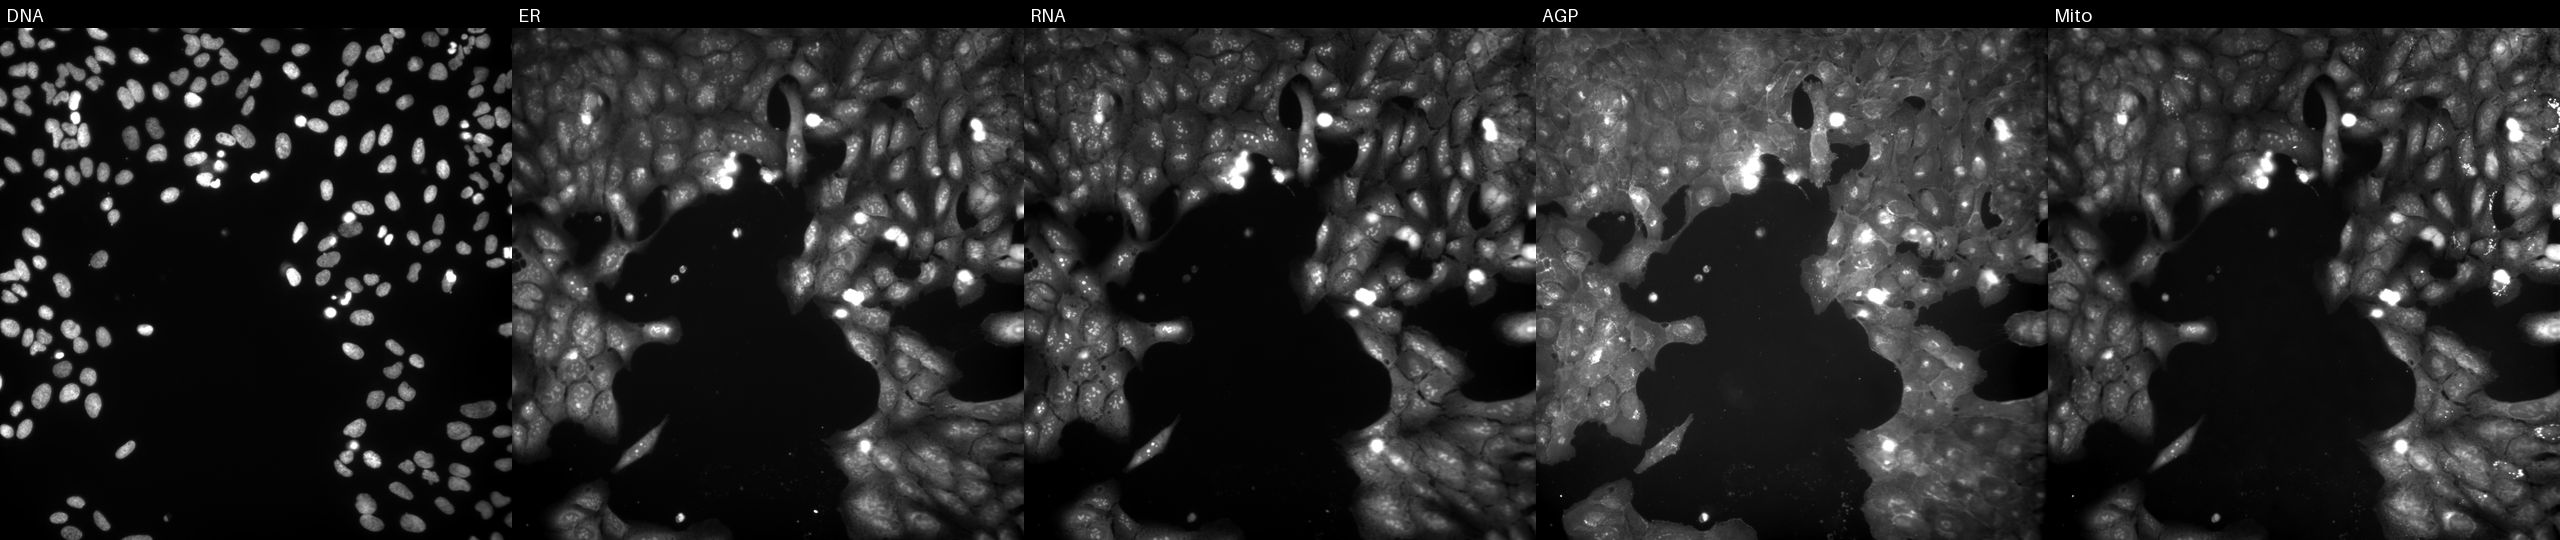
This image strip shows the five Cell Painting channels for a single field of U2OS cells treated with a small-molecule compound. The five panels, left to right, show DNA (nuclei); ER (endoplasmic reticulum); RNA (nucleoli and cytoplasmic RNA); AGP (actin cytoskeleton, Golgi, and plasma membrane); Mito (mitochondria).